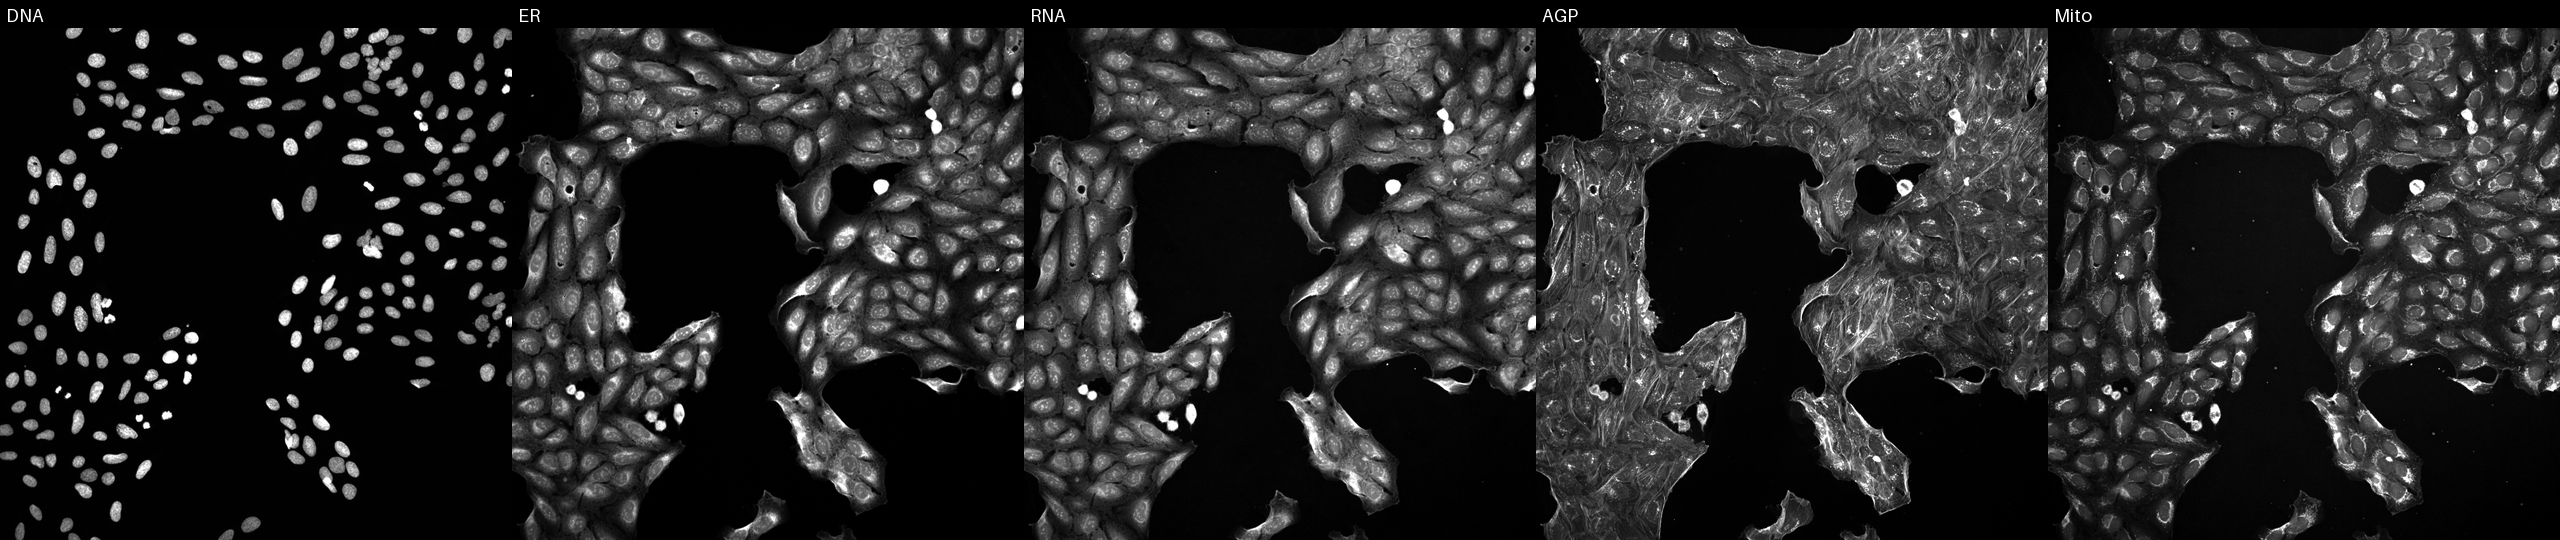
JUMP Cell Painting — TARGET2 plate. U2OS cells perturbed with a small-molecule compound (InChIKey NUIKTBLZSPQGCP-UHFFFAOYSA-N) (JUMP id JCP2022_061421). The five panels, left to right, show DNA, ER, RNA, AGP, and Mito.